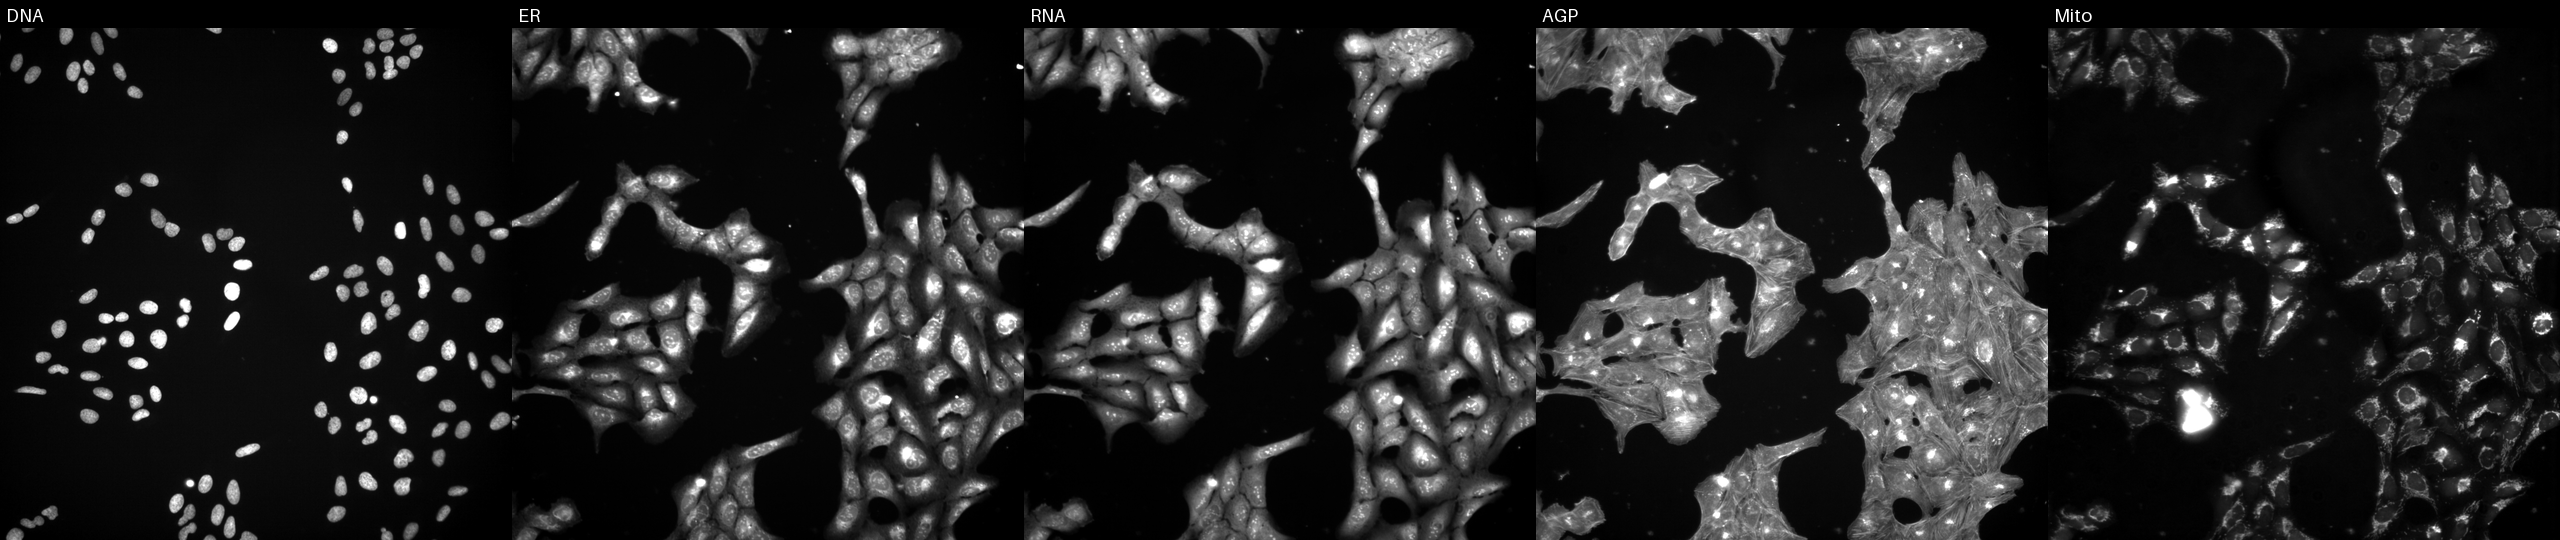
Panels show, left to right, Hoechst 33342, concanavalin A, SYTO 14, phalloidin and WGA, MitoTracker. U2OS osteosarcoma cells treated with DMSO vehicle only (negative control). Cell Painting assay, JUMP-CP dataset.